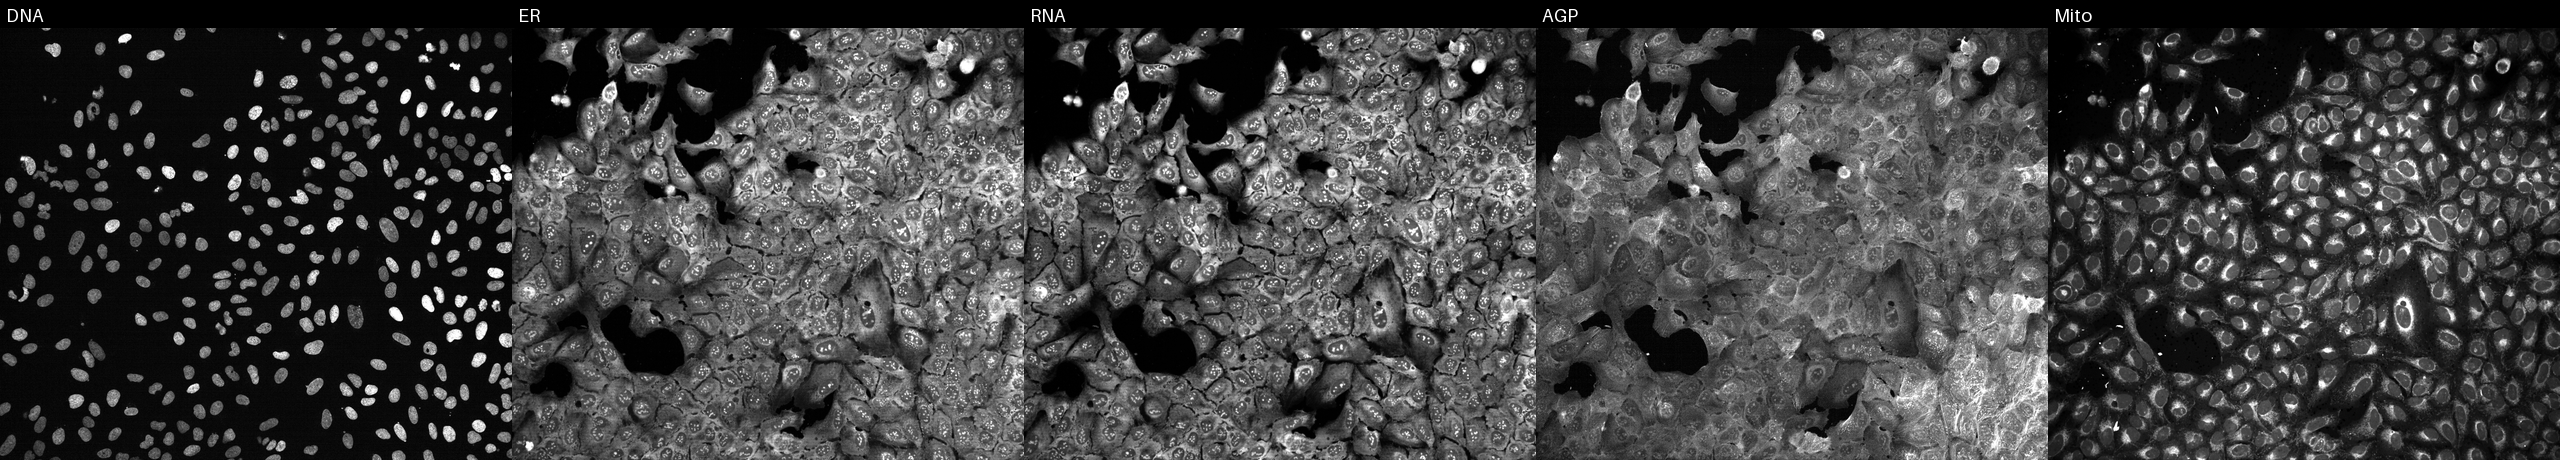
Five-channel Cell Painting image of U2OS cells with GJA5 knocked out by CRISPR (JUMP id JCP2022_802694). Channels (left→right): DNA, ER, RNA, AGP, and Mito. Source 13, plate CP-CC9-R2-01, well K03.